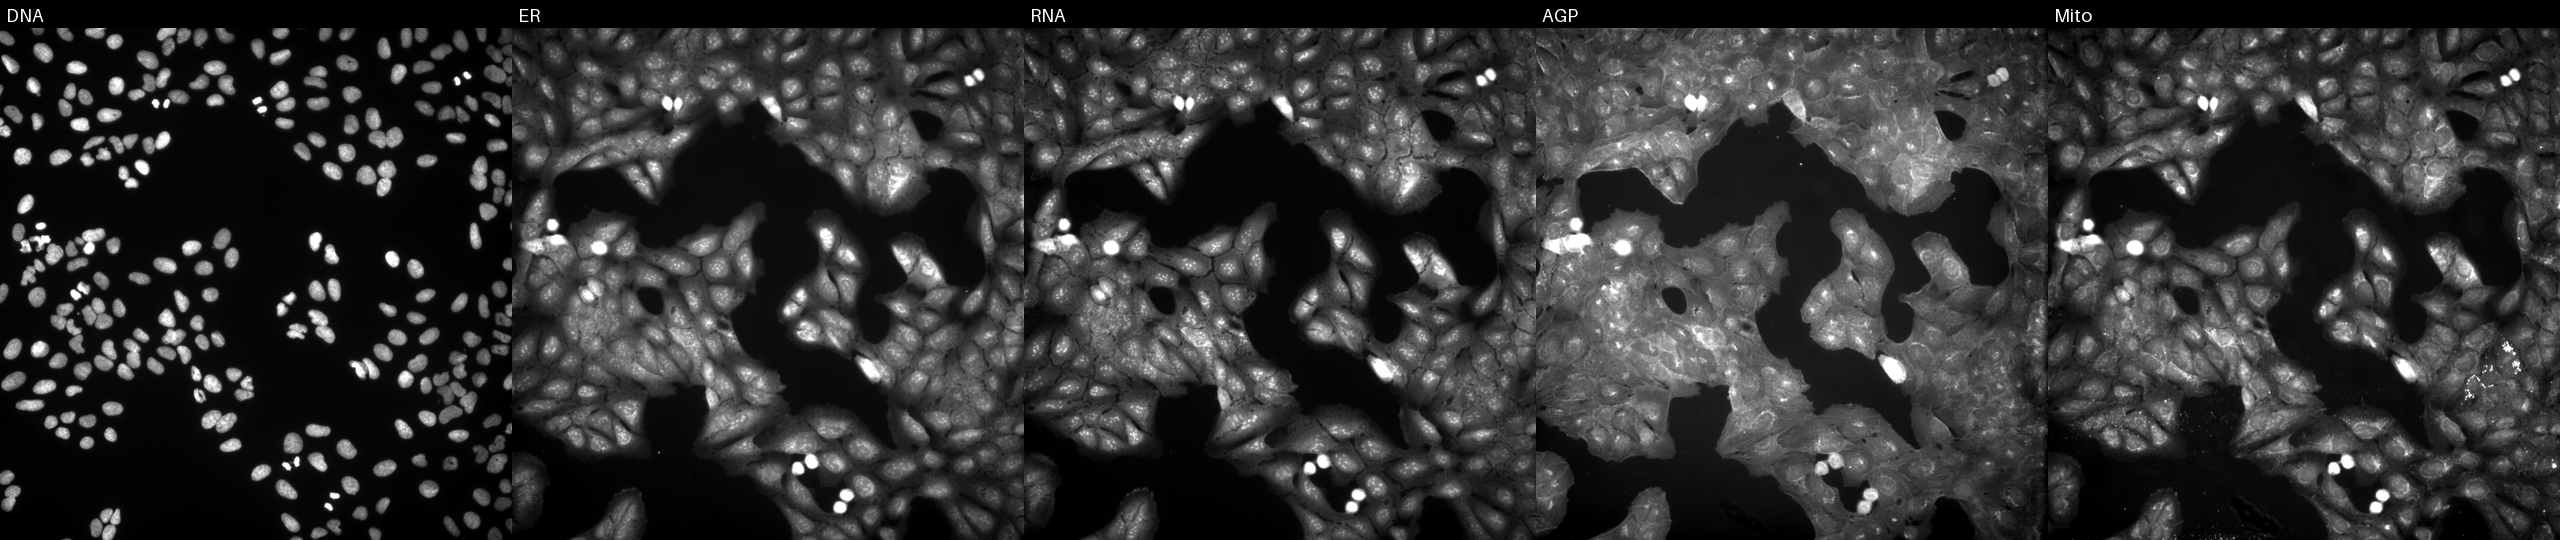
High-content fluorescence microscopy (Cell Painting). Cell line: U2OS. Perturbation: perturbed with a small-molecule compound (InChIKey FHWTUFMSKRSCOM-UHFFFAOYSA-N). The five panels, left to right, show DNA (nuclei); ER (endoplasmic reticulum); RNA (nucleoli and cytoplasmic RNA); AGP (actin cytoskeleton, Golgi, and plasma membrane); Mito (mitochondria).